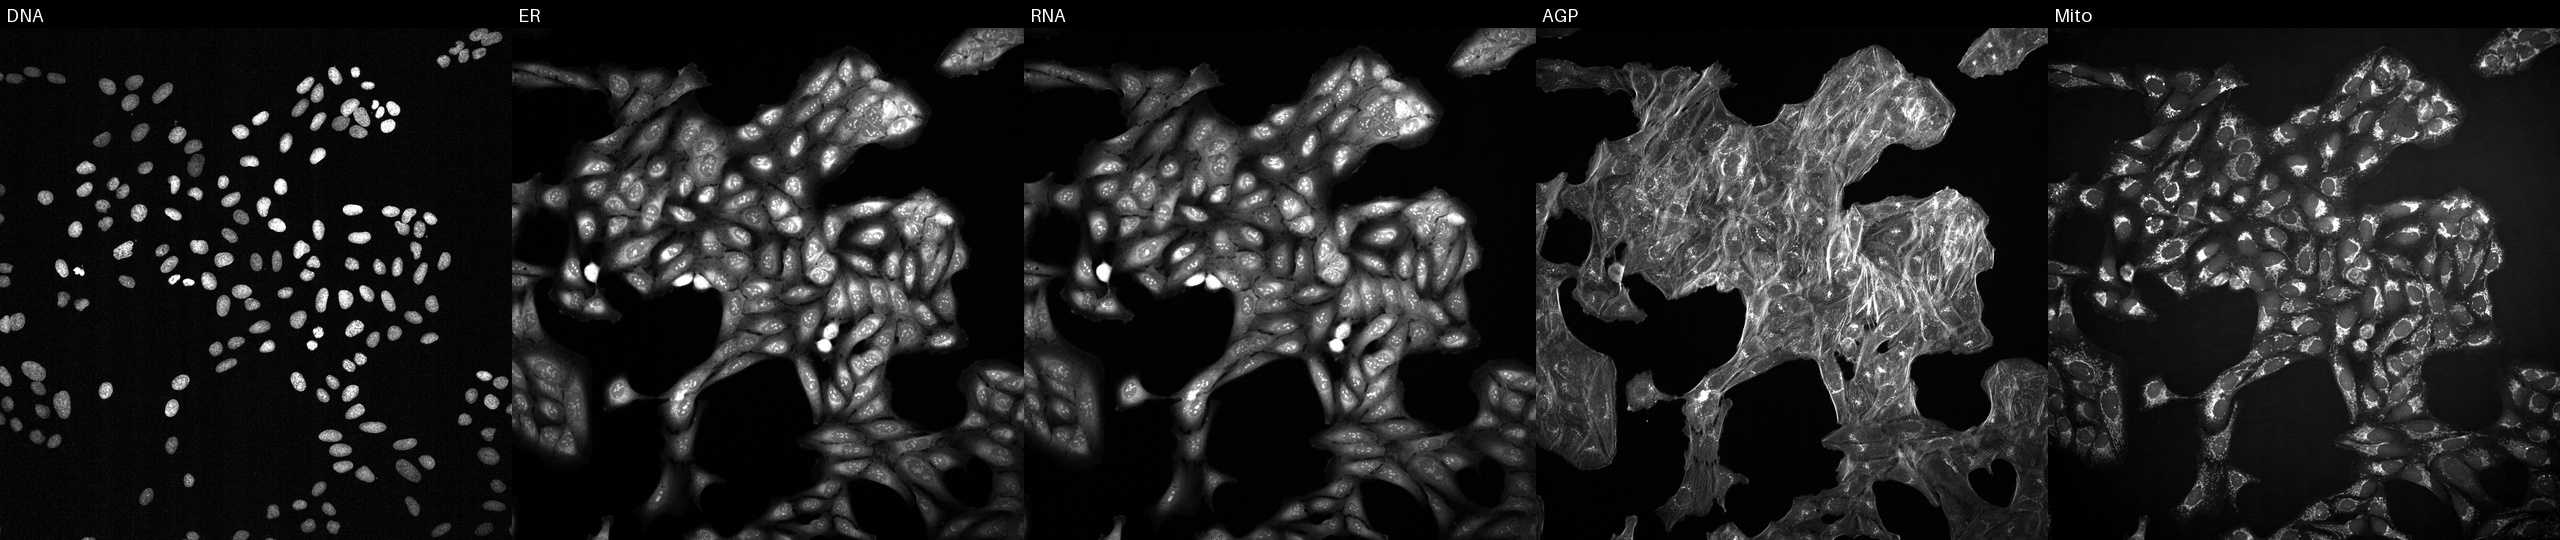
U2OS cells, Cell Painting assay, exposed to DMSO alone as a negative control. Panels show, left to right, Hoechst 33342, concanavalin A, SYTO 14, phalloidin and WGA, MitoTracker. Each panel is percentile-stretched 16-bit fluorescence.